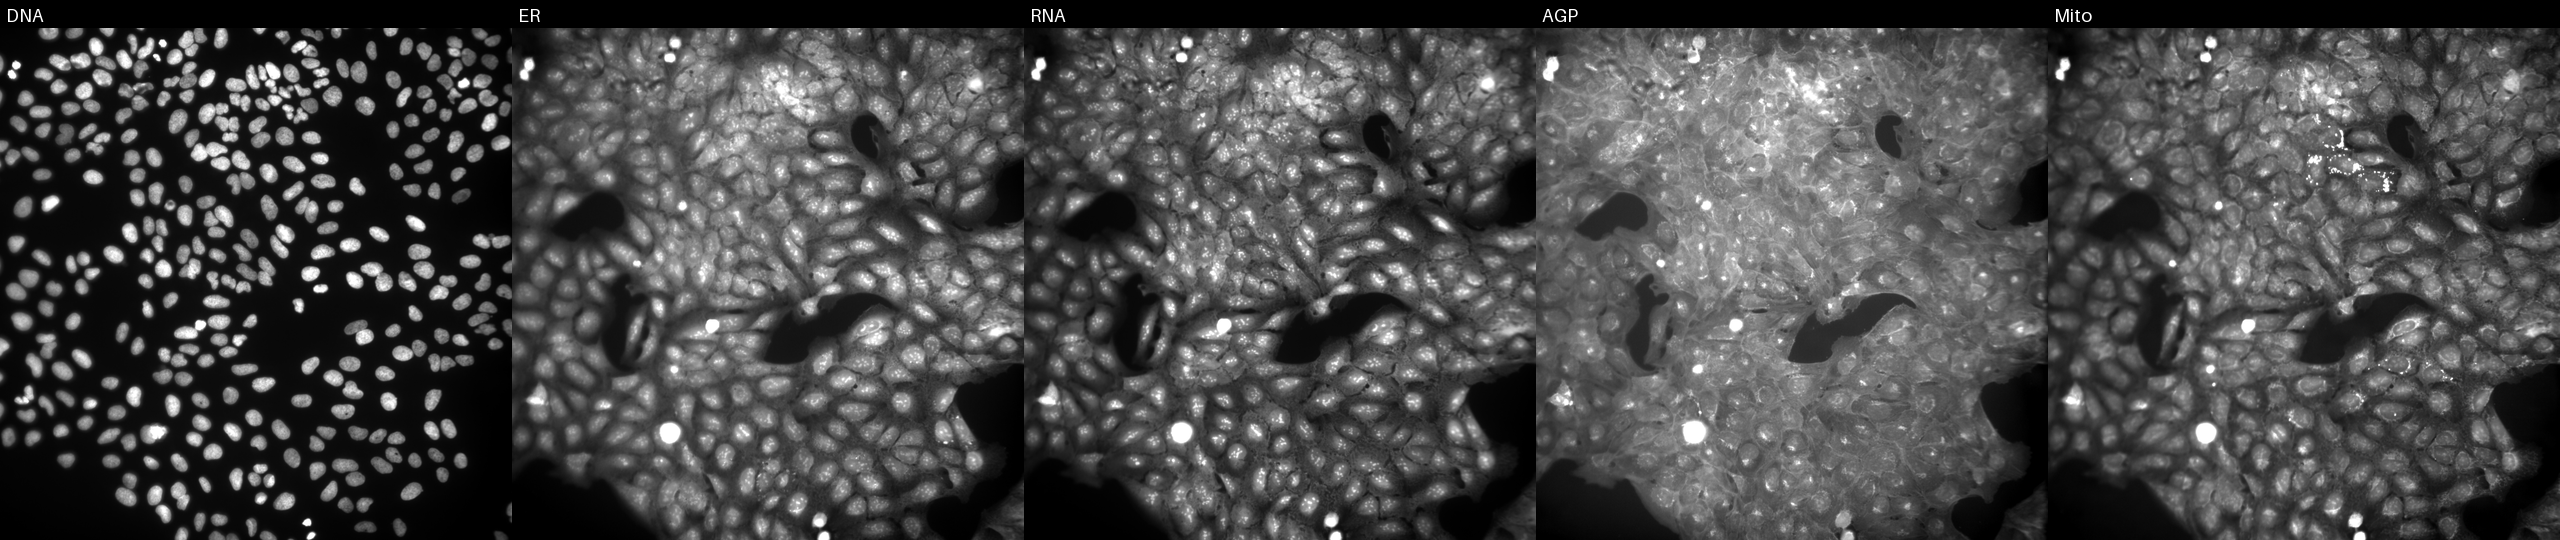
The five panels, left to right, show DNA (nuclei); ER (endoplasmic reticulum); RNA (nucleoli and cytoplasmic RNA); AGP (actin cytoskeleton, Golgi, and plasma membrane); Mito (mitochondria). U2OS osteosarcoma cells exposed to a small-molecule compound (InChIKey HDGCESYEYGPCJG-UHFFFAOYSA-N) [SMILES: CCOc1ccc(S(=O)(=O)N2CCSC2c2ccc(OC)c(OC)c2)cc1]. Cell Painting assay, JUMP-CP dataset. Source 9, plate GR00003381, well B46.